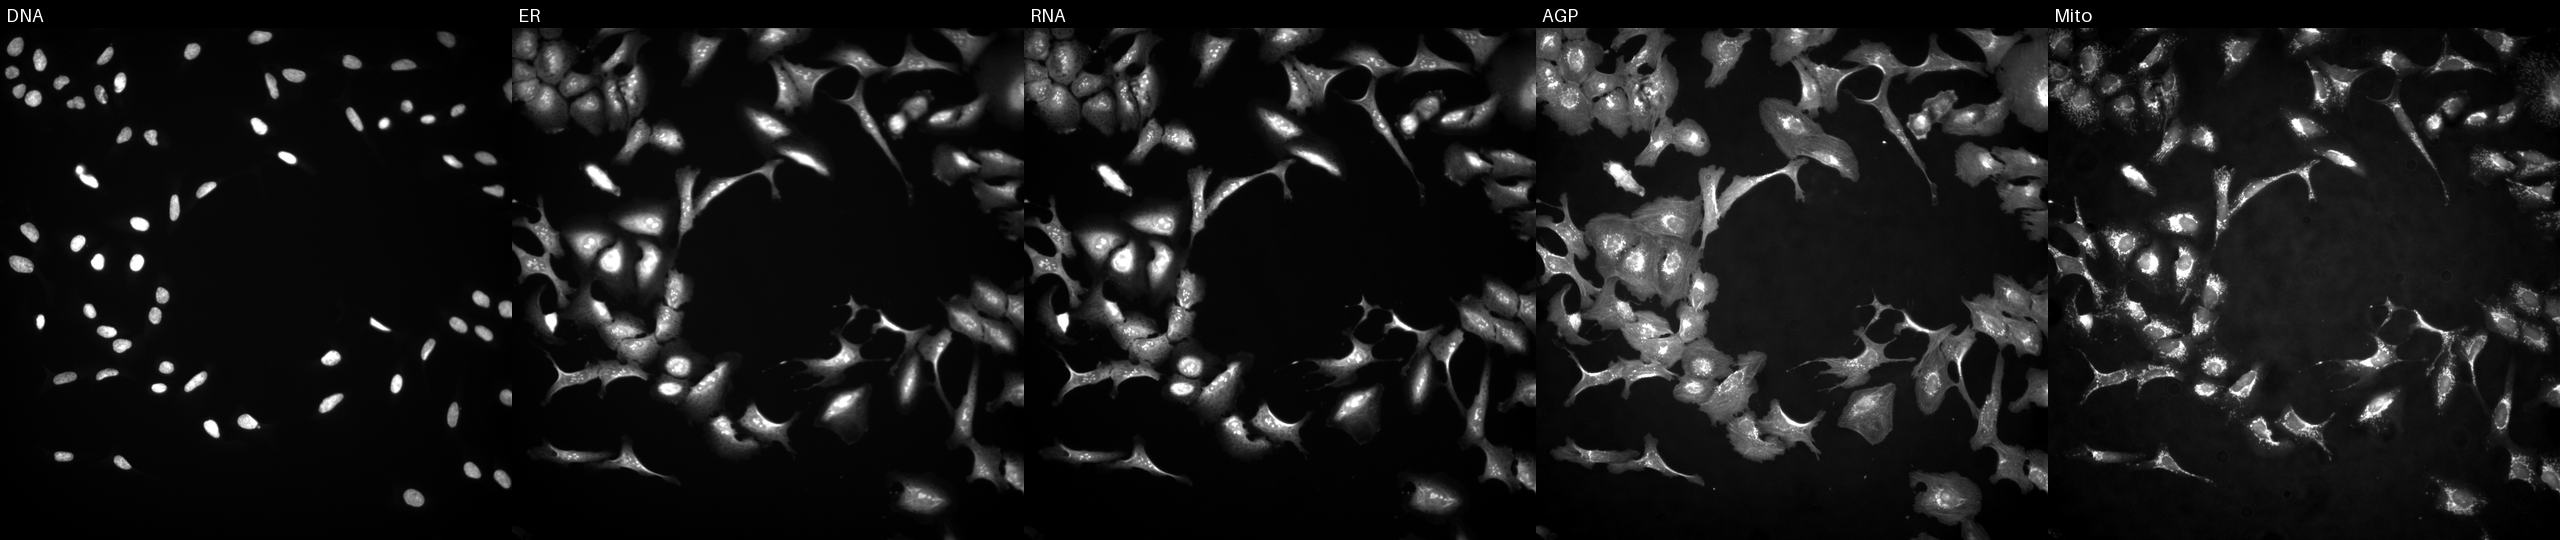
Five-channel Cell Painting image of U2OS cells transduced with an ORF construct for ZNF266 (JUMP id JCP2022_907176). The five panels, left to right, show DNA, ER, RNA, AGP, and Mito. Source 4, plate BR00117035, well G17.